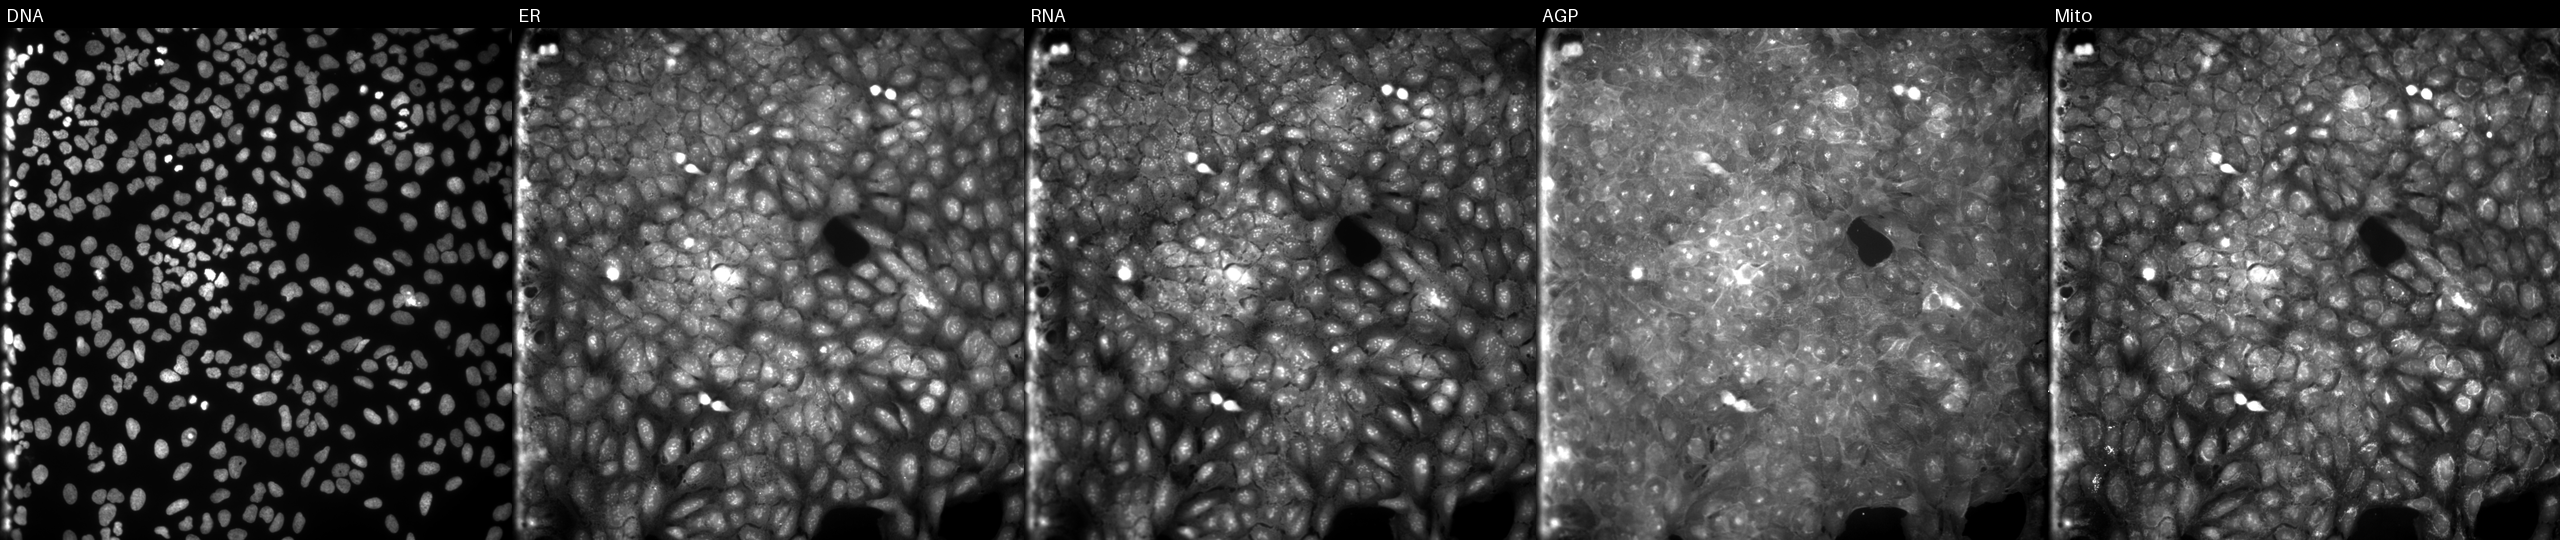
JUMP Cell Painting — COMPOUND plate. U2OS cells exposed to a small-molecule compound (JUMP id JCP2022_079676). The five panels, left to right, show DNA (nuclei); ER (endoplasmic reticulum); RNA (nucleoli and cytoplasmic RNA); AGP (actin cytoskeleton, Golgi, and plasma membrane); Mito (mitochondria).